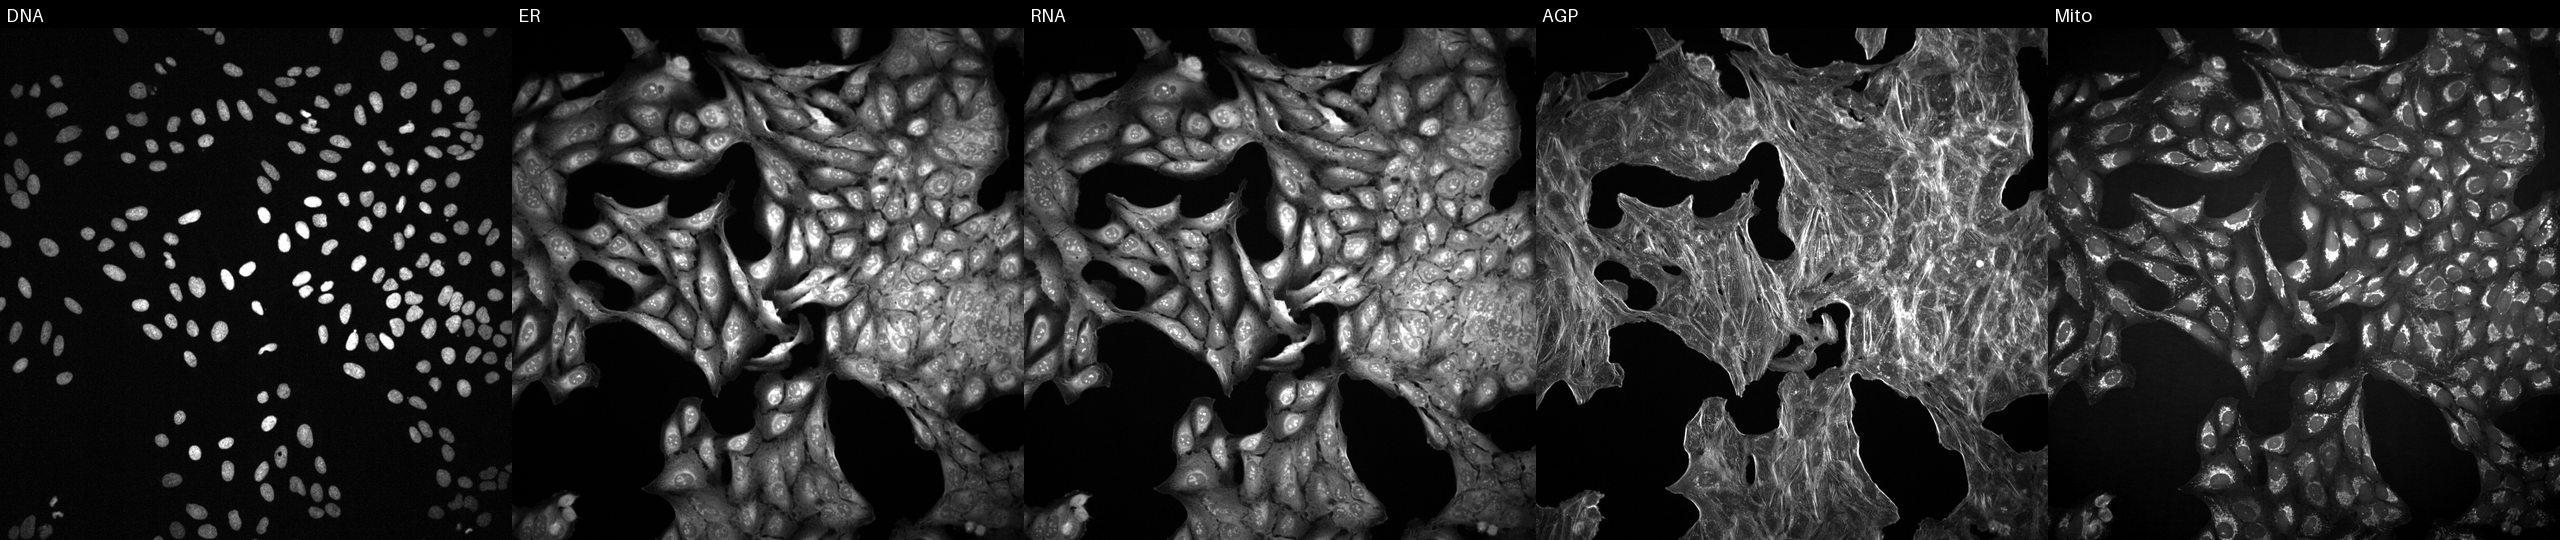
This image strip shows the five Cell Painting channels for a single field of U2OS cells treated with a small-molecule compound (JUMP id JCP2022_059966). Channels (left→right): DNA (nuclei); ER (endoplasmic reticulum); RNA (nucleoli and cytoplasmic RNA); AGP (actin cytoskeleton, Golgi, and plasma membrane); Mito (mitochondria). Source 2, plate 1053597936, well L01.